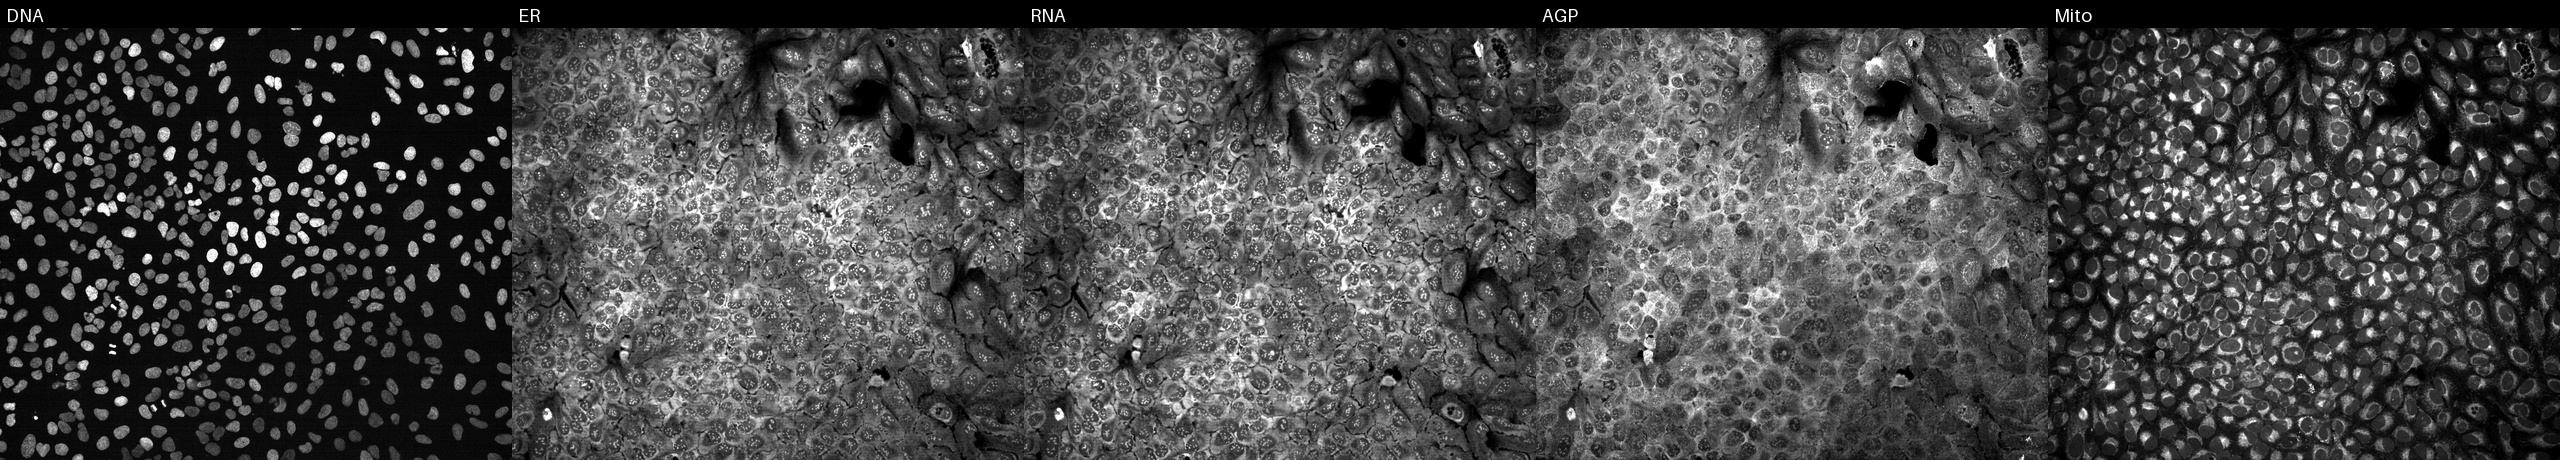
JUMP Cell Painting — CRISPR plate. U2OS cells with RHOU knocked out by CRISPR (JUMP id JCP2022_805964). Channels (left→right): DNA, ER, RNA, AGP, and Mito. Source 13, plate CP-CC9-R3-02, well N13.